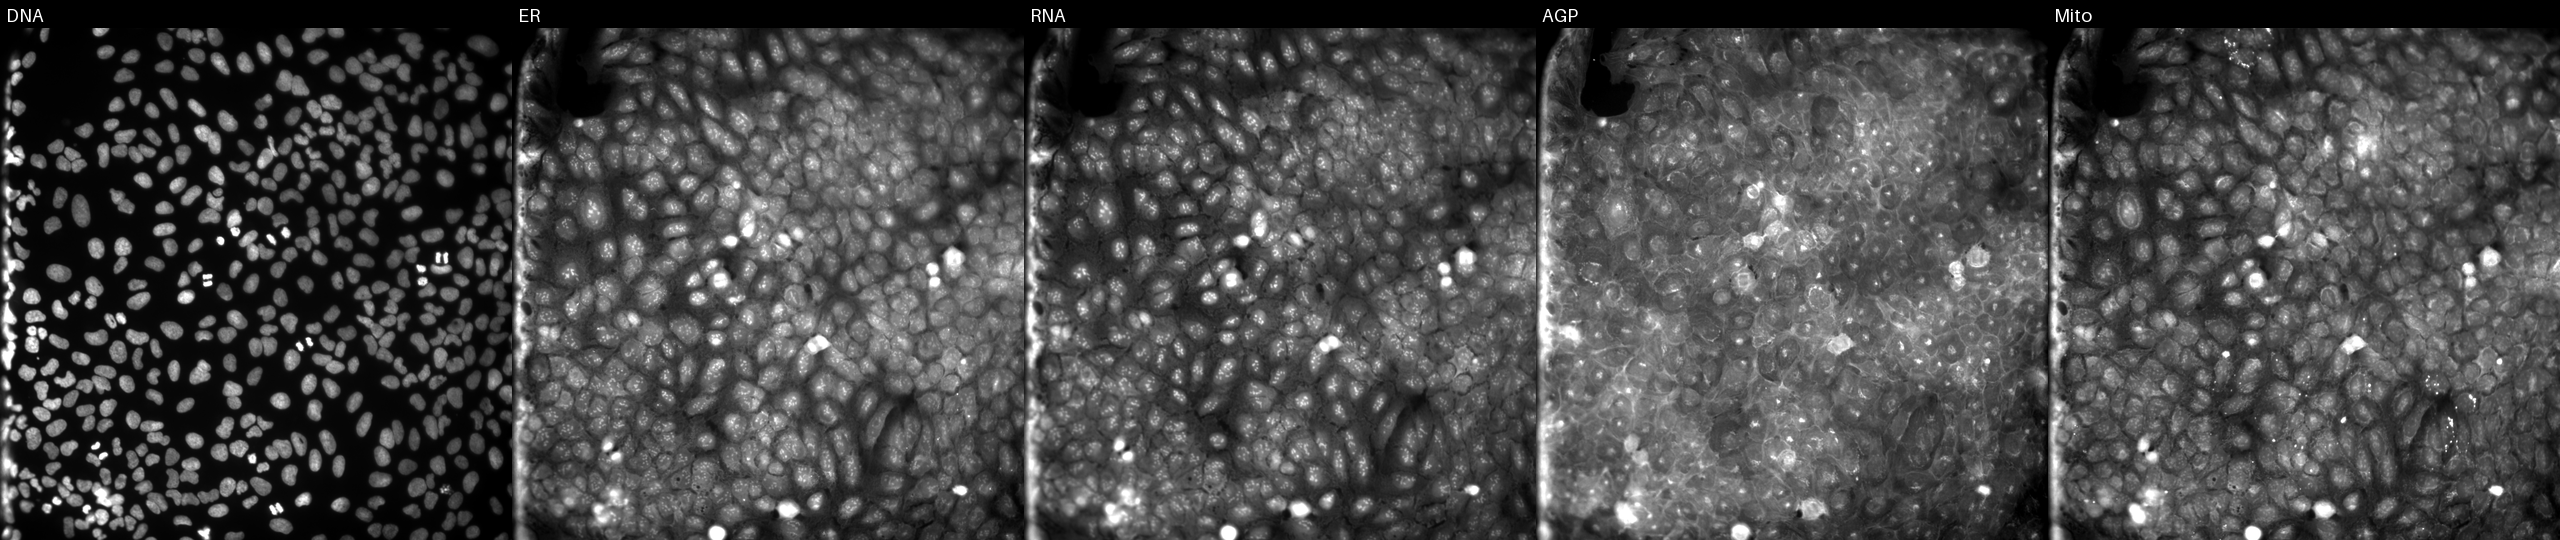
Five-channel Cell Painting image of U2OS cells exposed to a small-molecule compound (InChIKey ZJQXFBWWIBAHTR-UHFFFAOYSA-N) (JUMP id JCP2022_113740). Channels (left→right): DNA (nuclei); ER (endoplasmic reticulum); RNA (nucleoli and cytoplasmic RNA); AGP (actin cytoskeleton, Golgi, and plasma membrane); Mito (mitochondria).